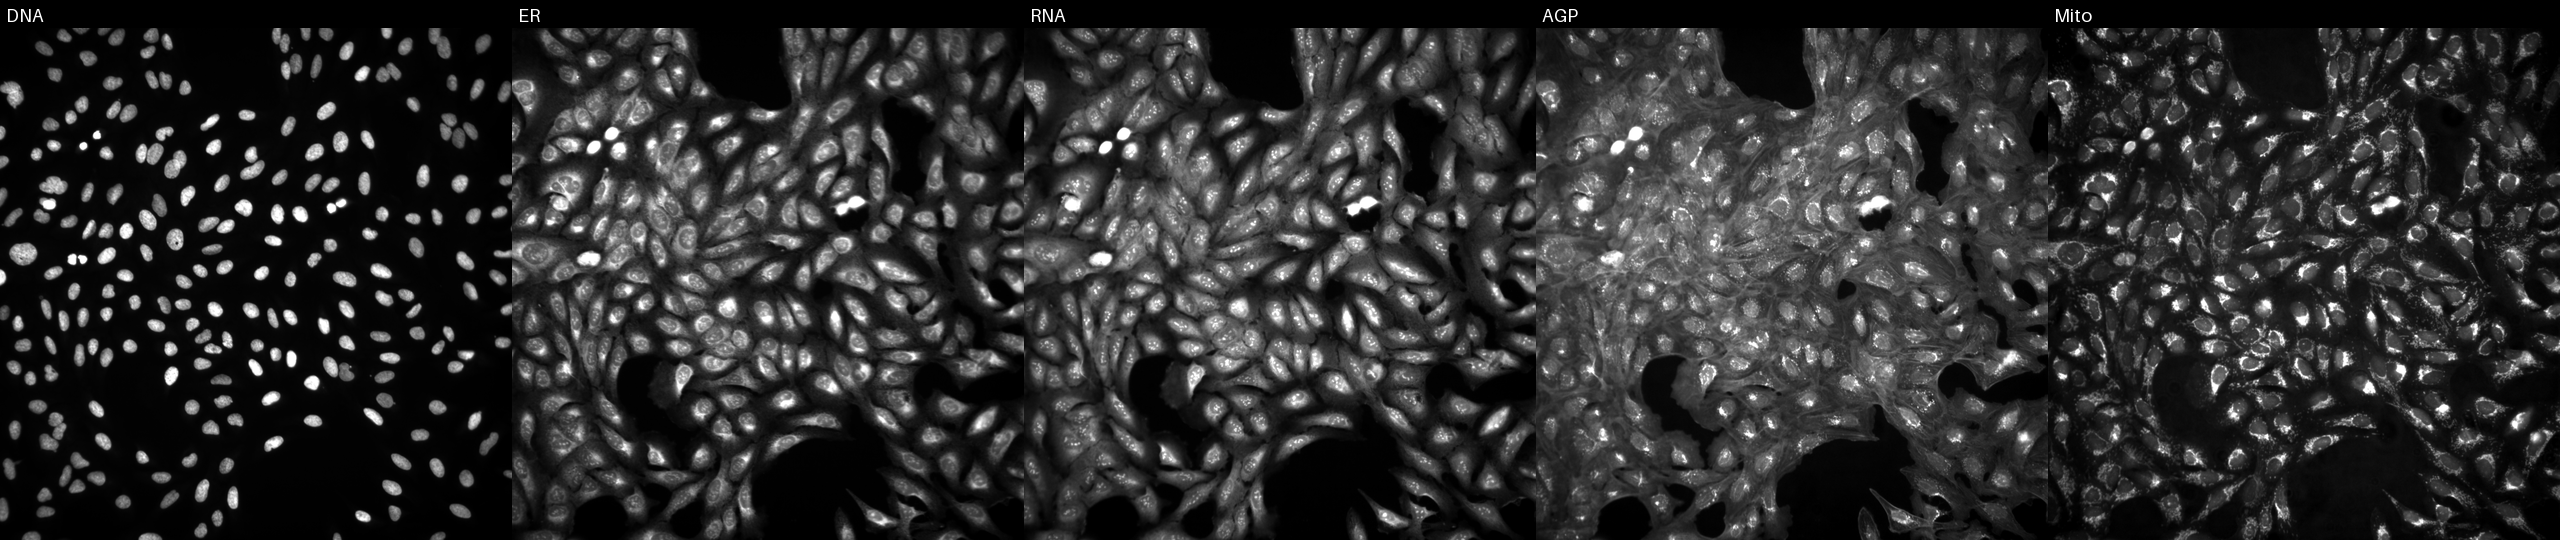
From left to right: DNA (nuclei); ER (endoplasmic reticulum); RNA (nucleoli and cytoplasmic RNA); AGP (actin cytoskeleton, Golgi, and plasma membrane); Mito (mitochondria). U2OS osteosarcoma cells in an empty control well (no perturbation) (JUMP id JCP2022_999999). Cell Painting assay, JUMP-CP dataset.